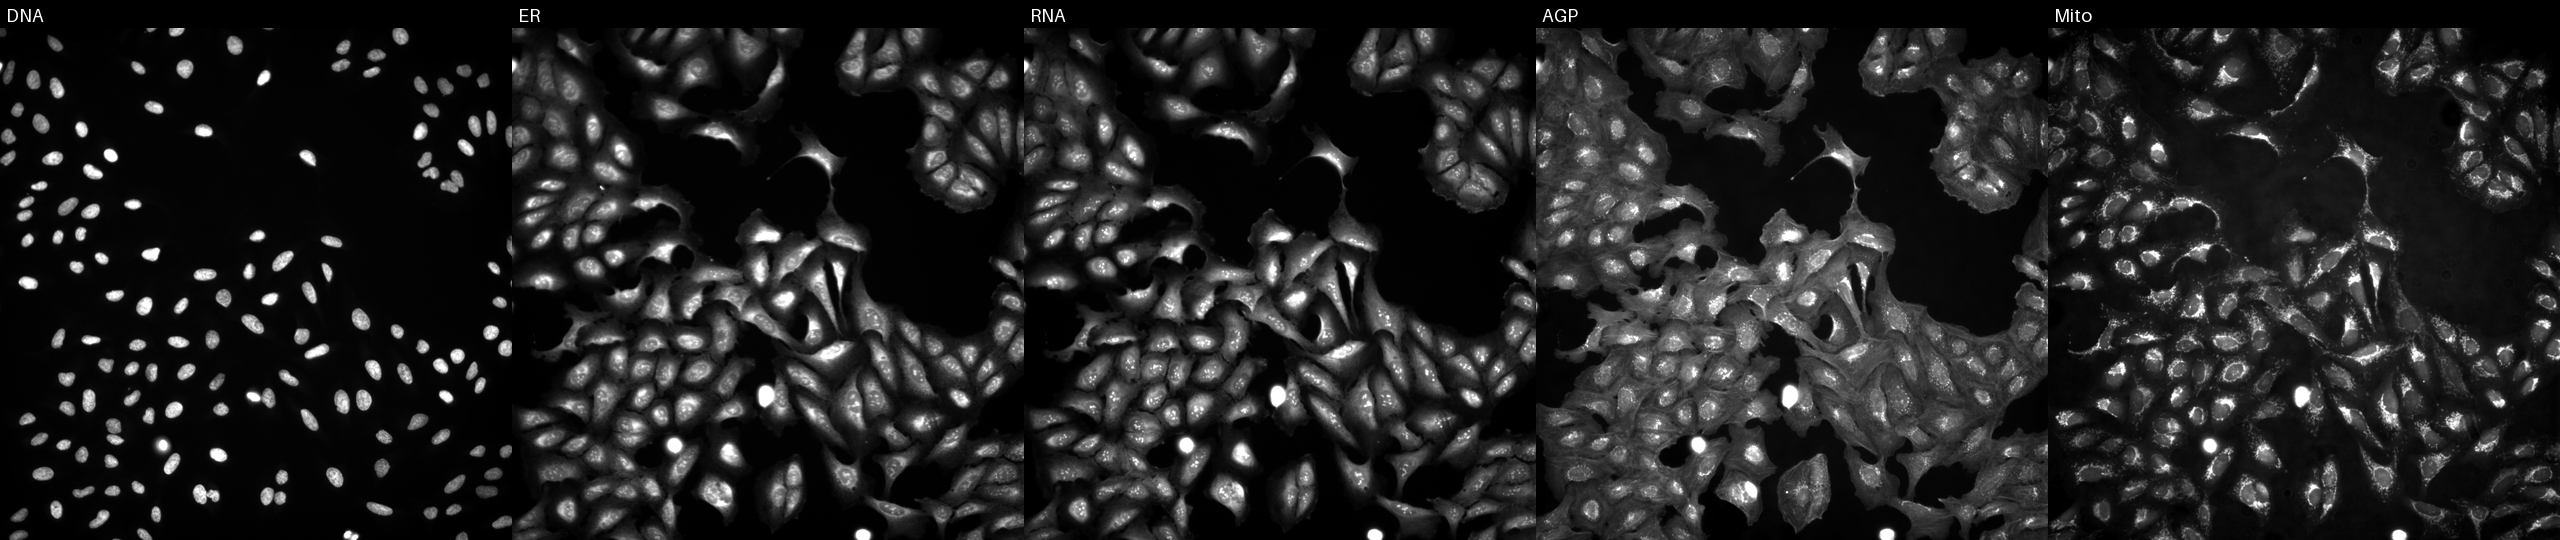
This image strip shows the five Cell Painting channels for a single field of U2OS cells in an empty control well (no perturbation) (JUMP id JCP2022_999999). Panels show, left to right, Hoechst 33342, concanavalin A, SYTO 14, phalloidin and WGA, MitoTracker. Source 4, plate BR00124793, well B04.